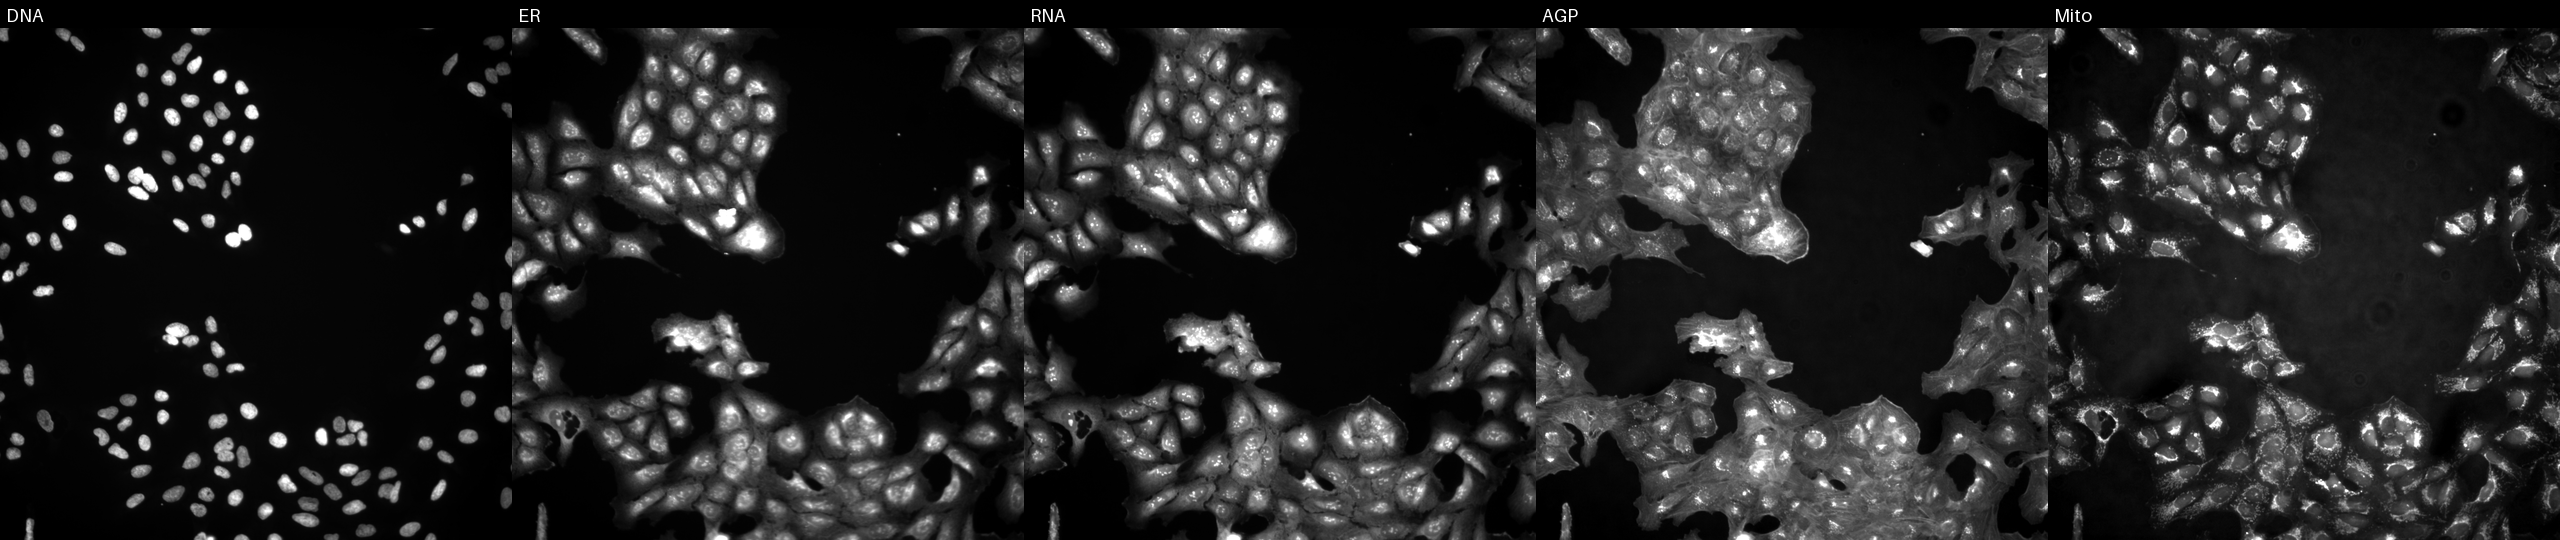
This image strip shows the five Cell Painting channels for a single field of U2OS cells untreated (empty-well control) (JUMP id JCP2022_999999). From left to right: Hoechst 33342, concanavalin A, SYTO 14, phalloidin and WGA, MitoTracker. Source 4, plate BR00123946, well N14.